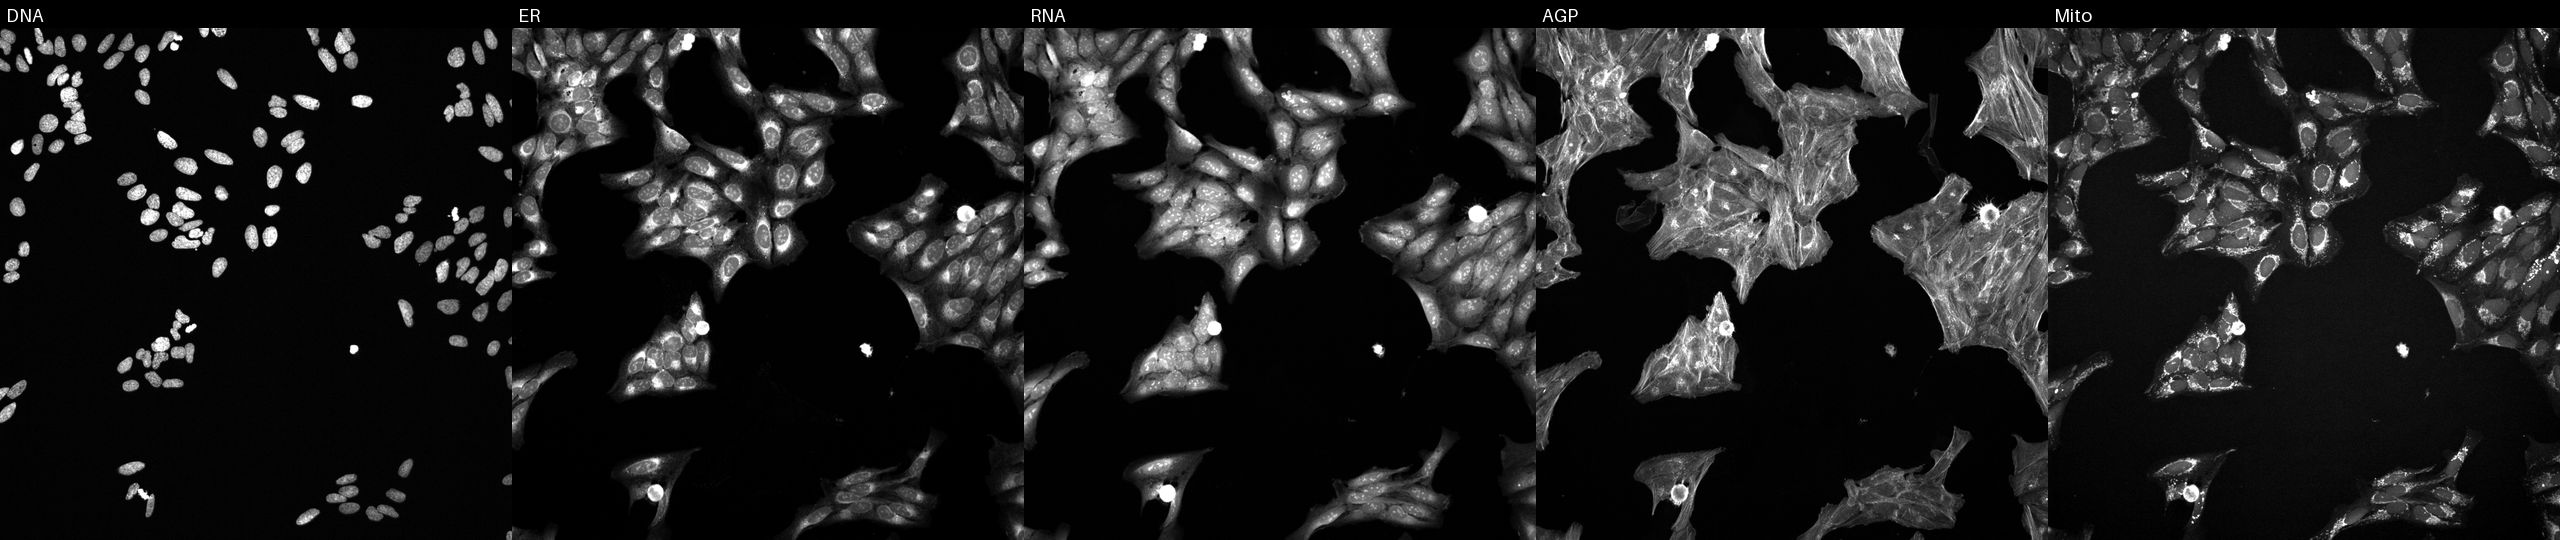
JUMP Cell Painting — TARGET2 plate. U2OS cells perturbed with a small-molecule compound. From left to right: Hoechst 33342, concanavalin A, SYTO 14, phalloidin and WGA, MitoTracker.